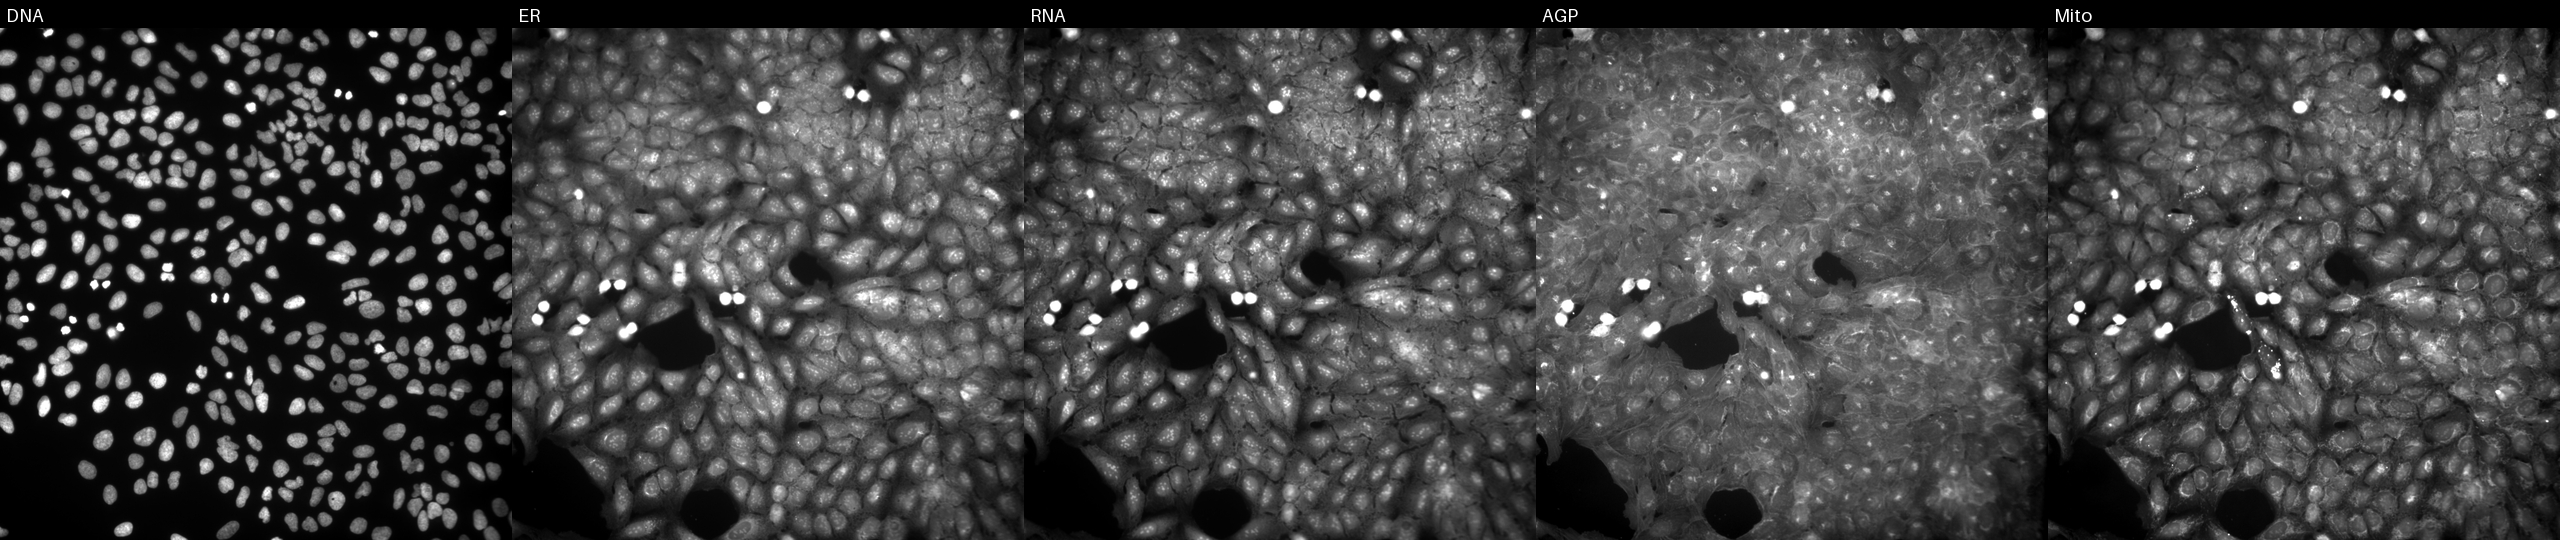
High-content fluorescence microscopy (Cell Painting). Cell line: U2OS. Perturbation: treated with a small-molecule compound (InChIKey JINNWFWPDYOYLT-UHFFFAOYSA-N). From left to right: DNA (nuclei); ER (endoplasmic reticulum); RNA (nucleoli and cytoplasmic RNA); AGP (actin cytoskeleton, Golgi, and plasma membrane); Mito (mitochondria). Source 9, plate GR00003381, well U39.